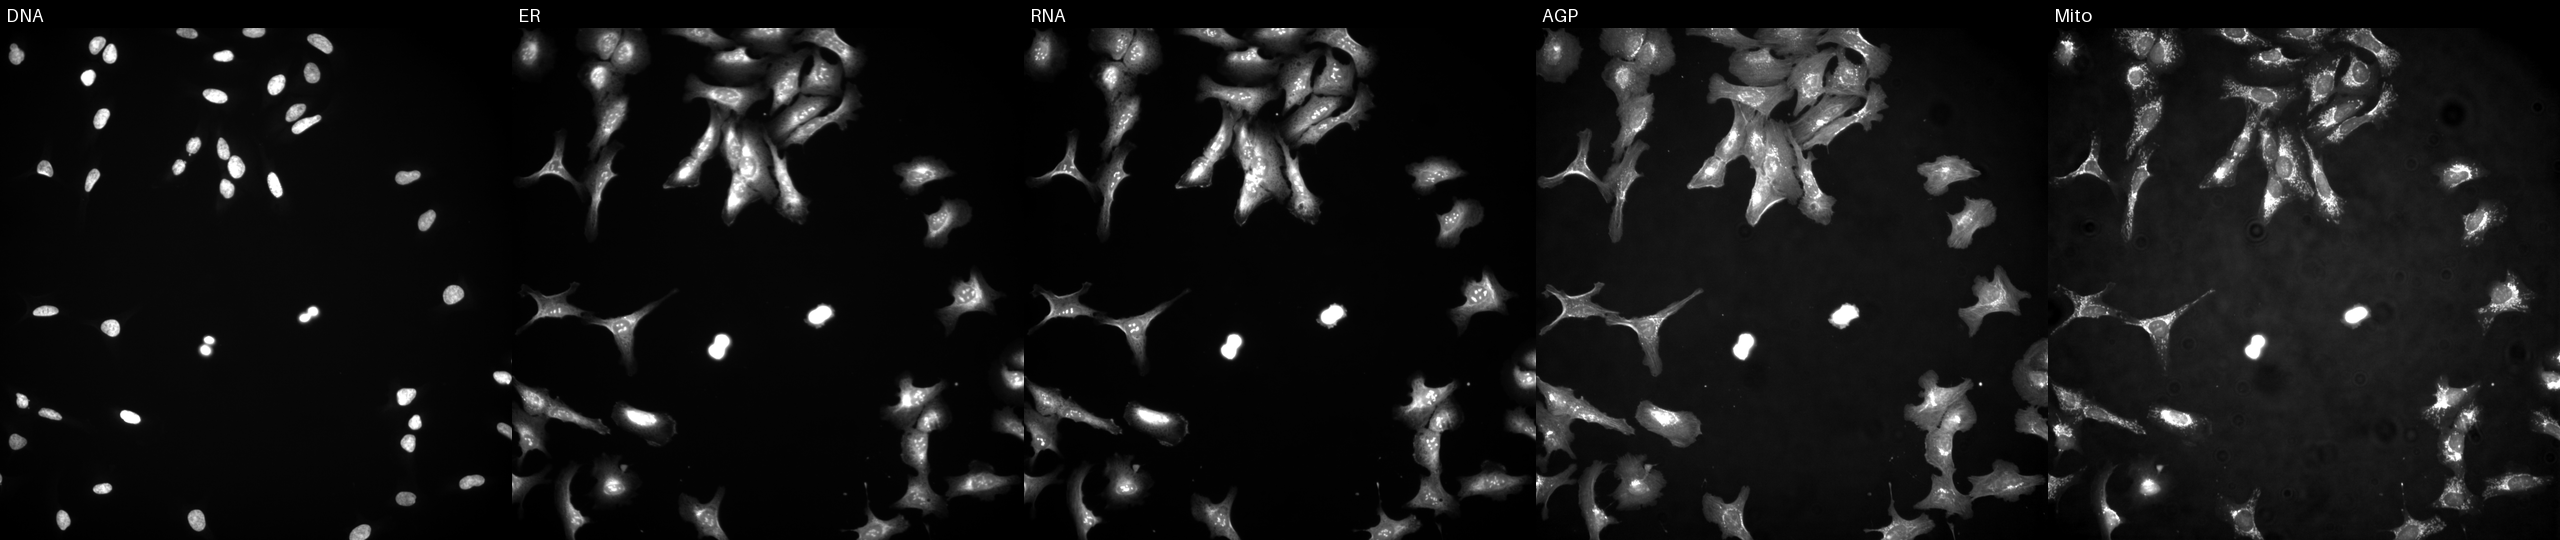
This image strip shows the five Cell Painting channels for a single field of U2OS cells overexpressing SH2D1B via ORF transduction. Panels show, left to right, Hoechst 33342, concanavalin A, SYTO 14, phalloidin and WGA, MitoTracker. Source 4, plate BR00124787, well I10.